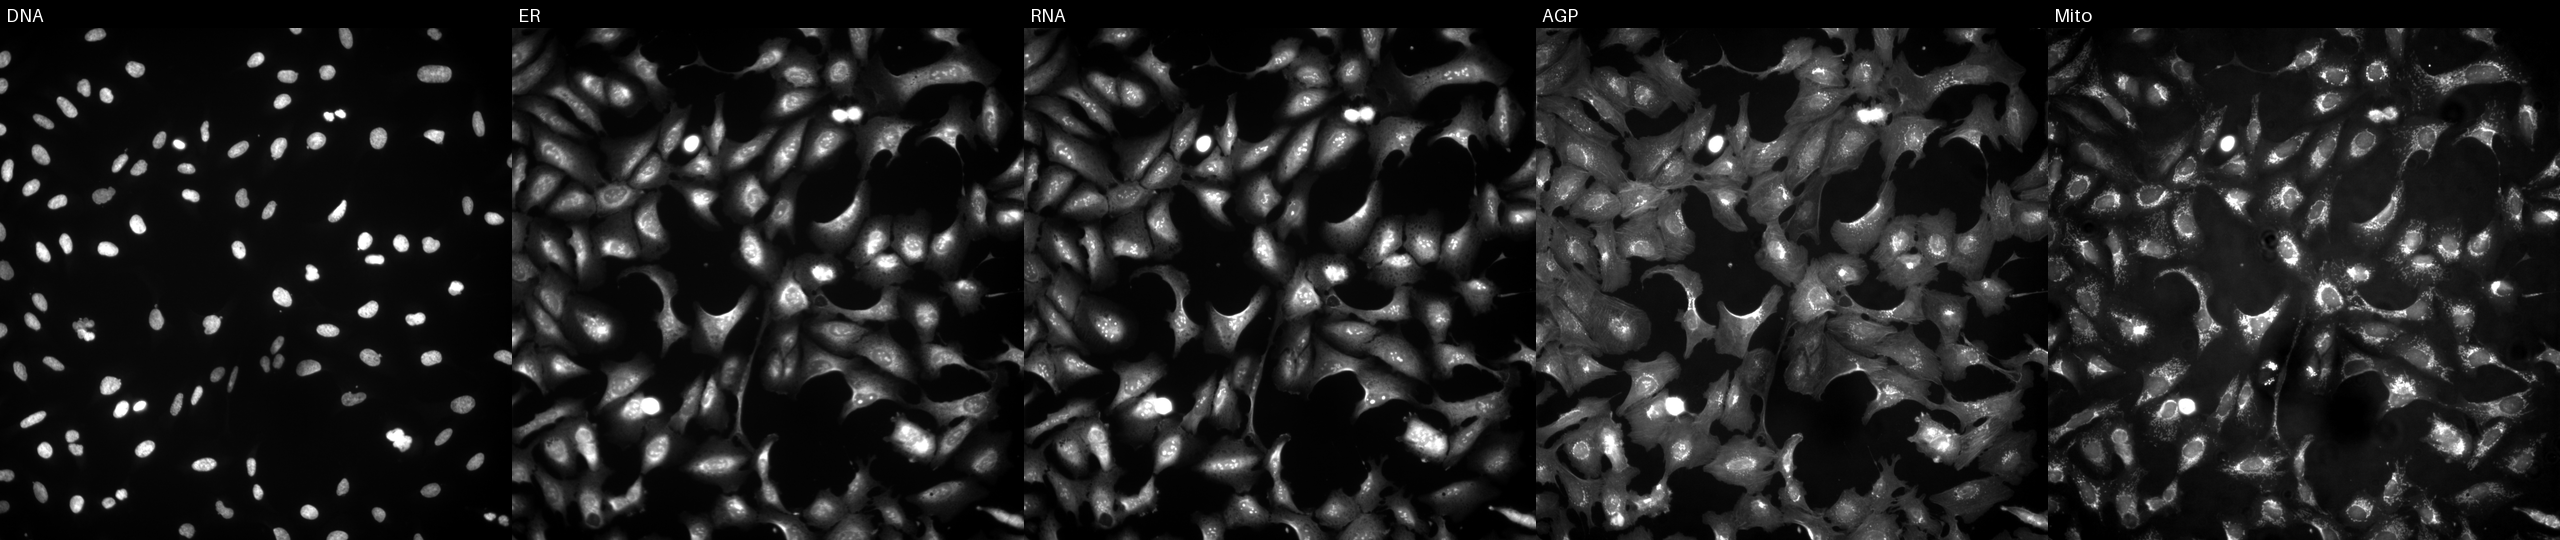
U2OS cells, Cell Painting assay, overexpressing ADAM18 via ORF transduction (JUMP id JCP2022_901872). Channels (left→right): DNA (nuclei); ER (endoplasmic reticulum); RNA (nucleoli and cytoplasmic RNA); AGP (actin cytoskeleton, Golgi, and plasma membrane); Mito (mitochondria). Each panel is percentile-stretched 16-bit fluorescence. Source 4, plate BR00124790, well P05.